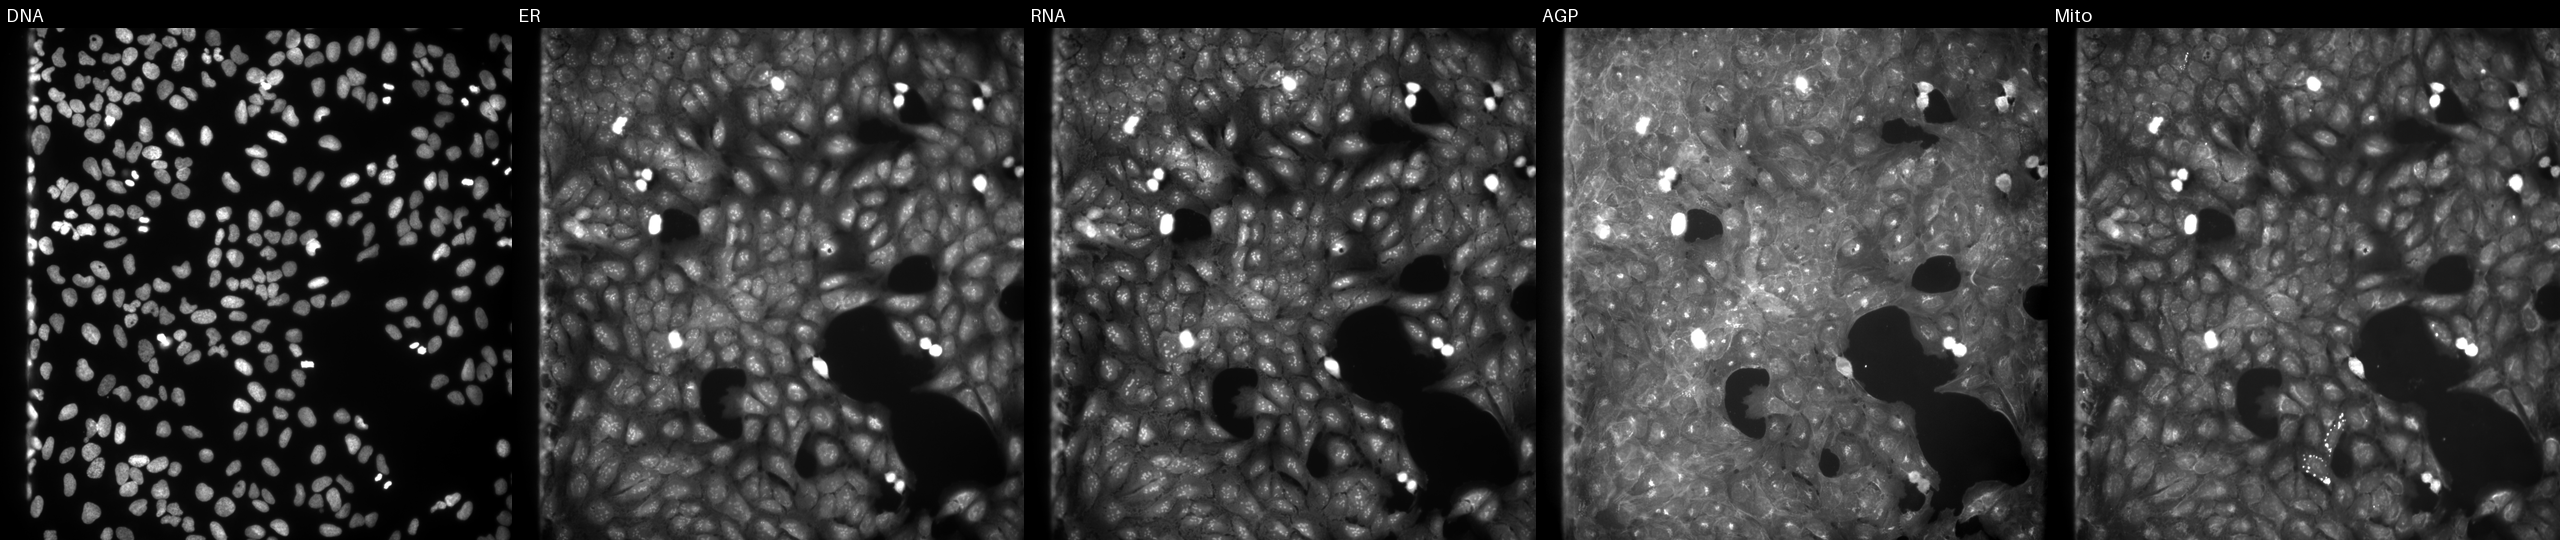
U2OS cells, Cell Painting assay, exposed to a small-molecule compound [SMILES: O=C1CSC(c2ccc(Cl)cc2)N1N=c1nc(N2CCOCC2)[nH]c(N2CCOCC2)n1] (JUMP id JCP2022_079531). From left to right: DNA, ER, RNA, AGP, and Mito. Each panel is percentile-stretched 16-bit fluorescence. Source 9, plate GR00003382, well G09.